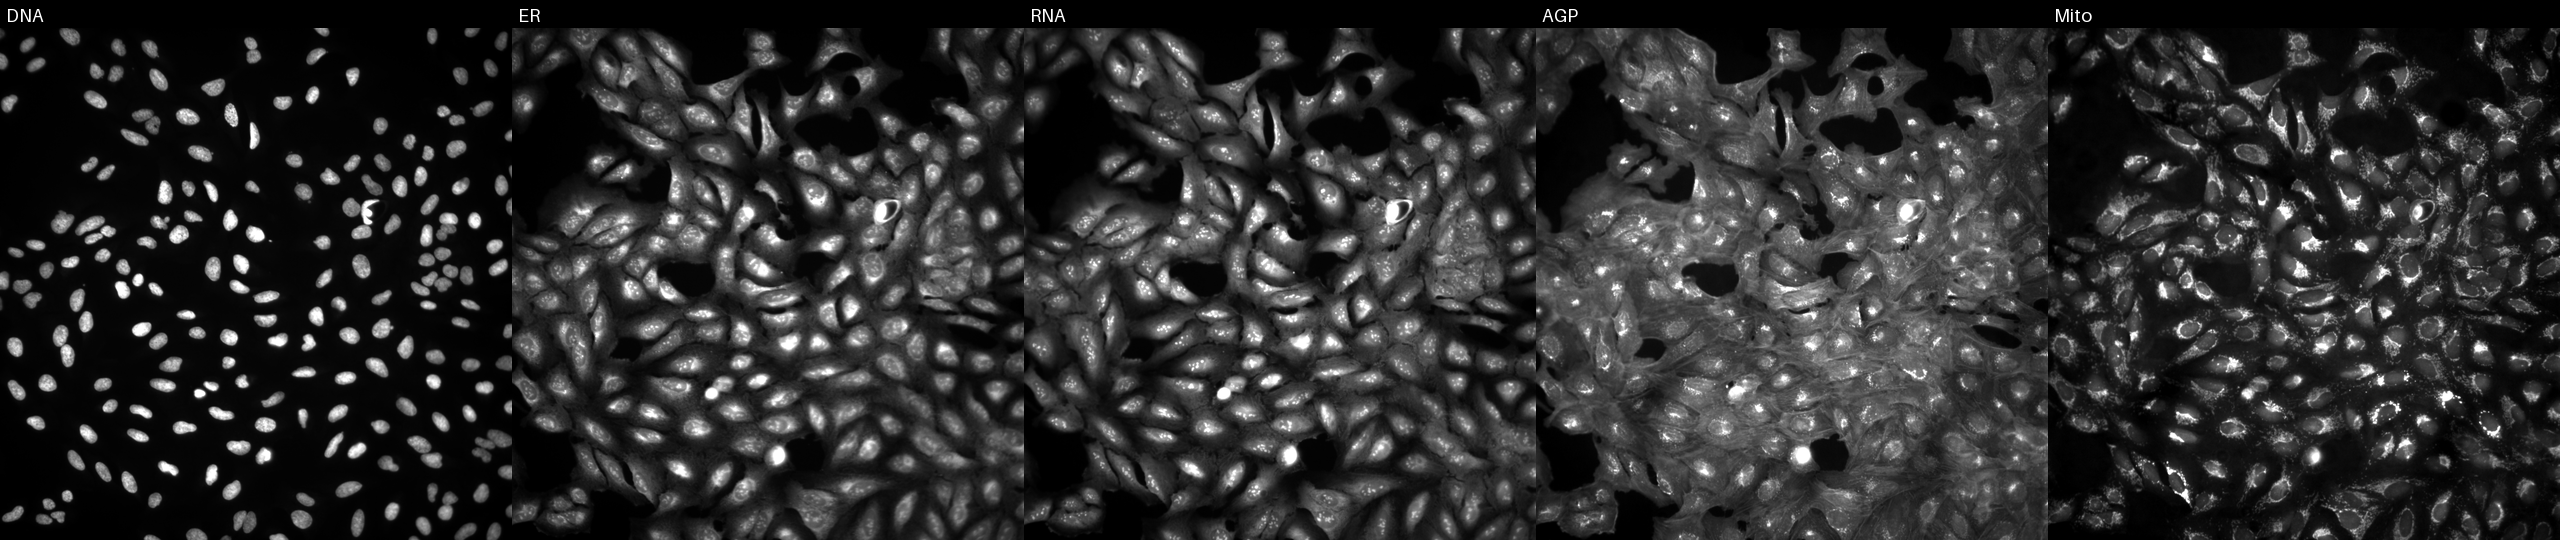
This image strip shows the five Cell Painting channels for a single field of U2OS cells untreated (empty-well control). Channels (left→right): Hoechst 33342, concanavalin A, SYTO 14, phalloidin and WGA, MitoTracker.